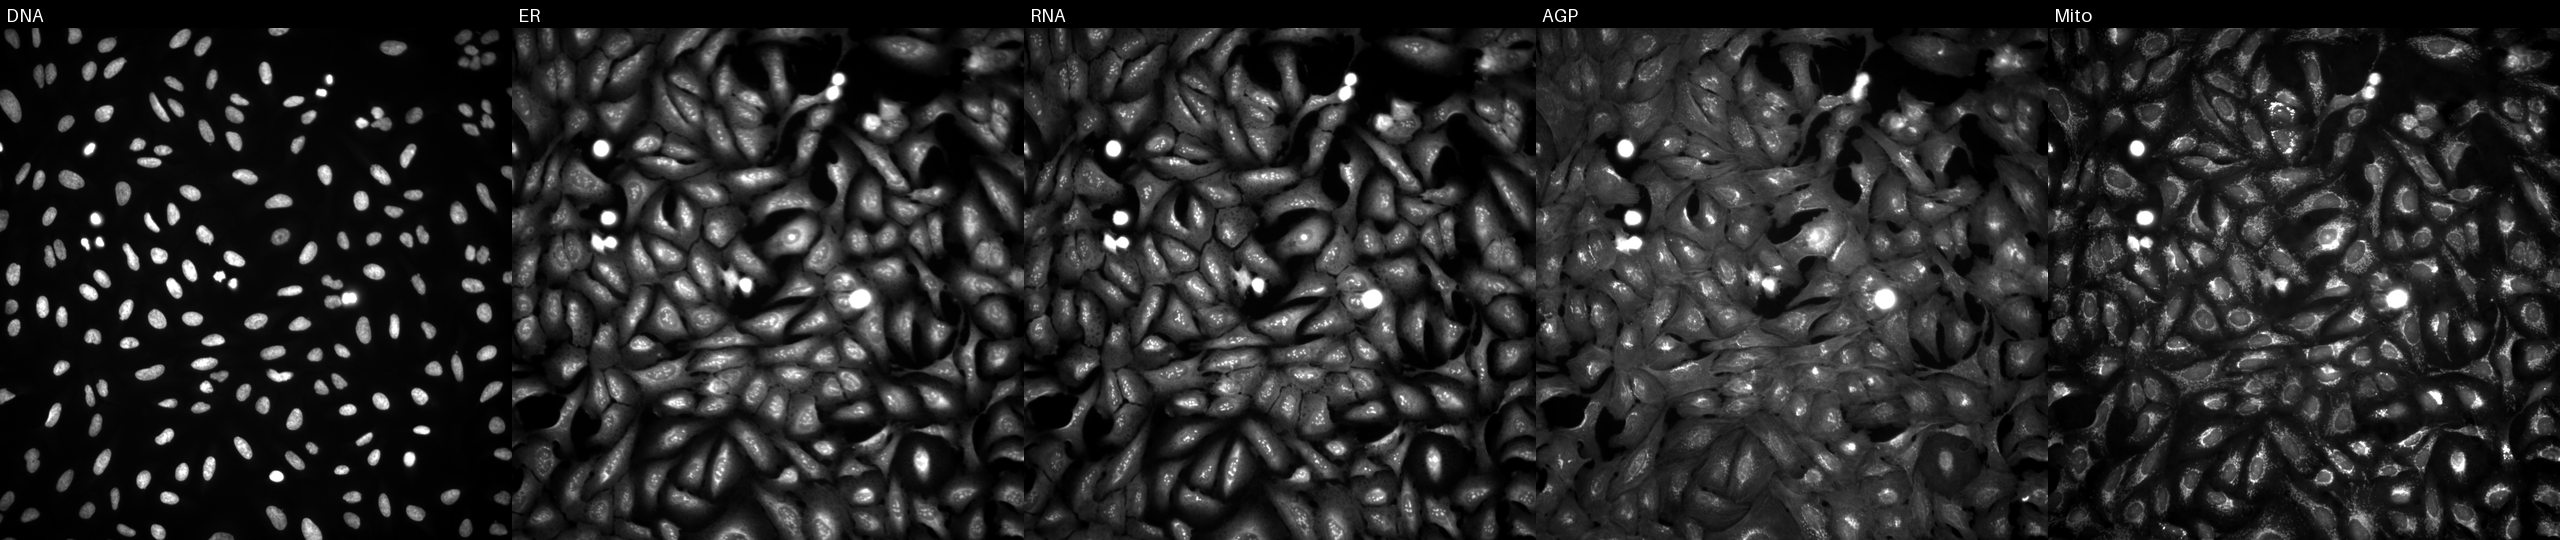
JUMP Cell Painting — ORF plate. U2OS cells transduced with an ORF construct for PRPF19 (JUMP id JCP2022_902847). Panels show, left to right, DNA (nuclei); ER (endoplasmic reticulum); RNA (nucleoli and cytoplasmic RNA); AGP (actin cytoskeleton, Golgi, and plasma membrane); Mito (mitochondria). Source 4, plate BR00124787, well B15.